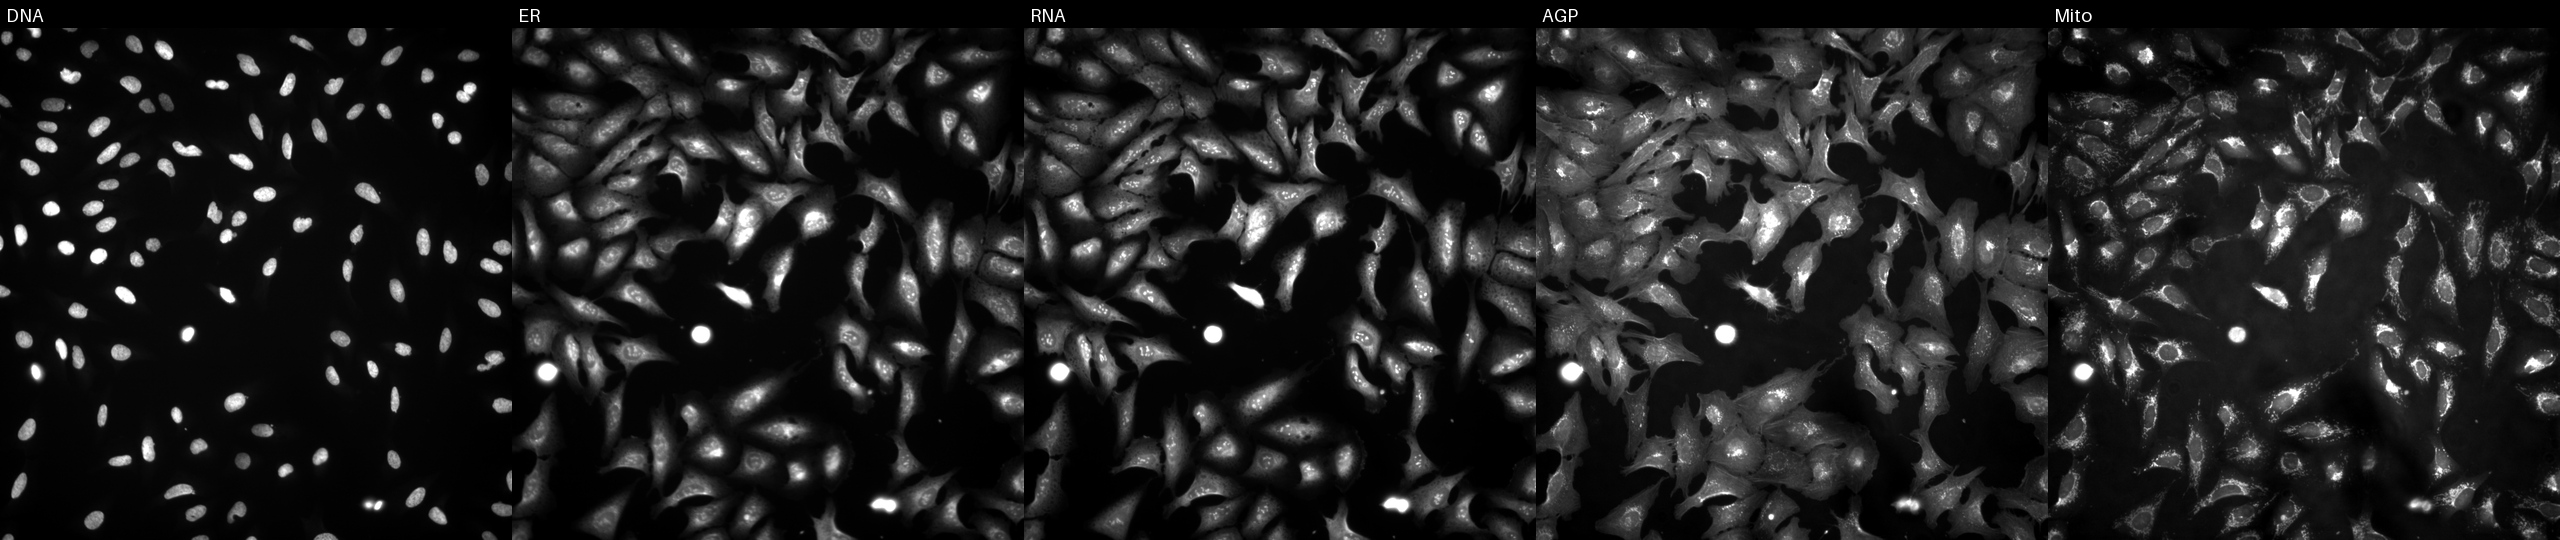
This image strip shows the five Cell Painting channels for a single field of U2OS cells with ABCF3 overexpressed (ORF). Panels show, left to right, DNA (nuclei); ER (endoplasmic reticulum); RNA (nucleoli and cytoplasmic RNA); AGP (actin cytoskeleton, Golgi, and plasma membrane); Mito (mitochondria).